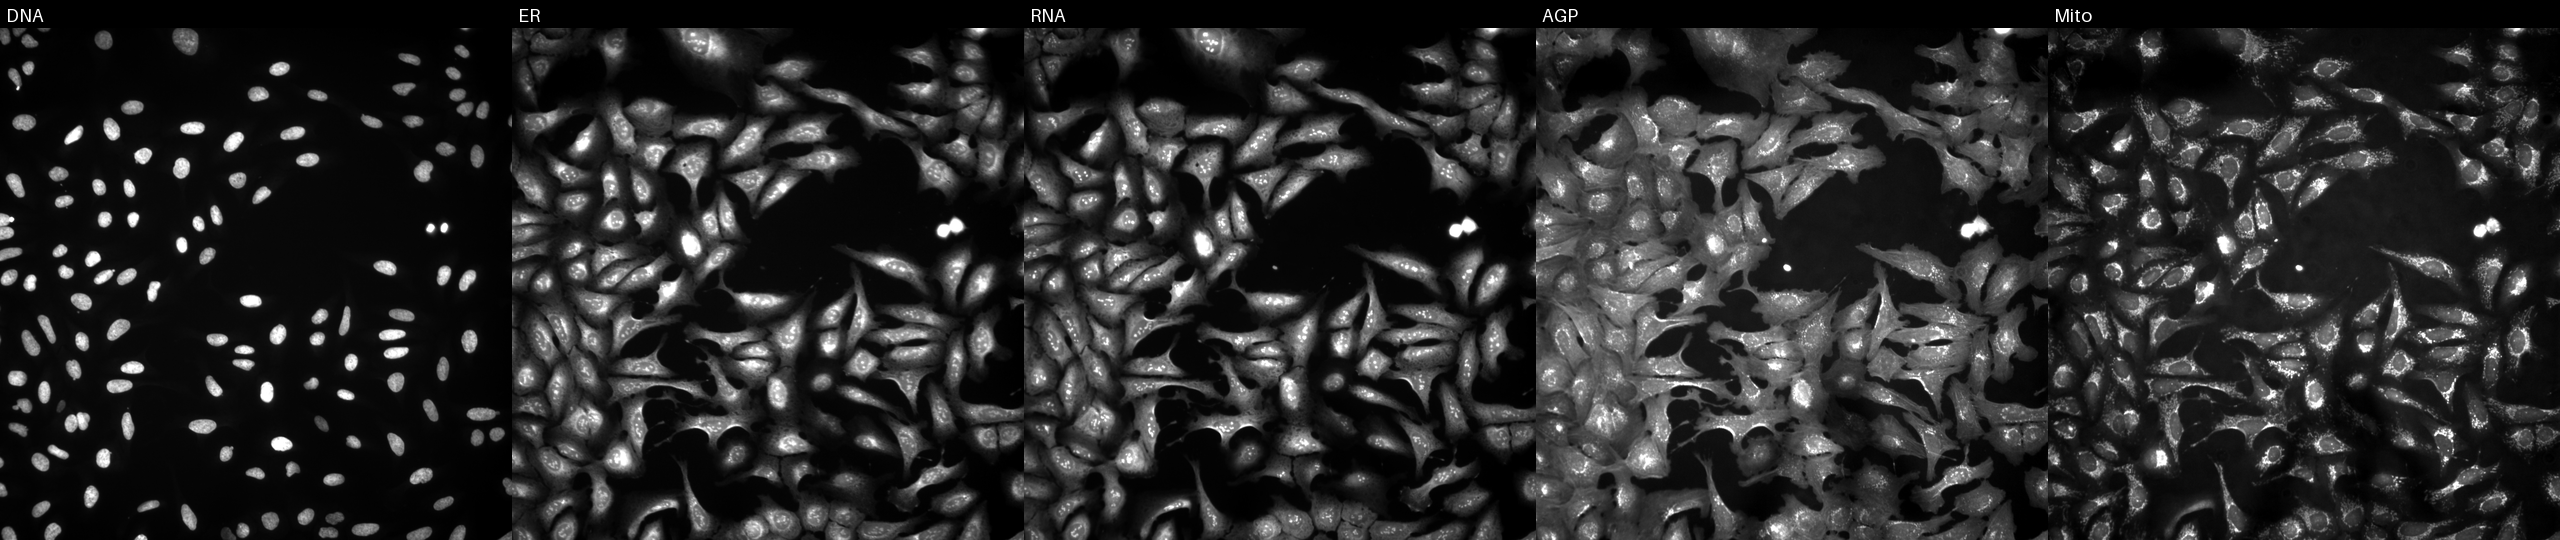
High-content fluorescence microscopy (Cell Painting). Cell line: U2OS. Perturbation: transduced with an ORF construct for DLAT. Panels show, left to right, DNA, ER, RNA, AGP, and Mito.